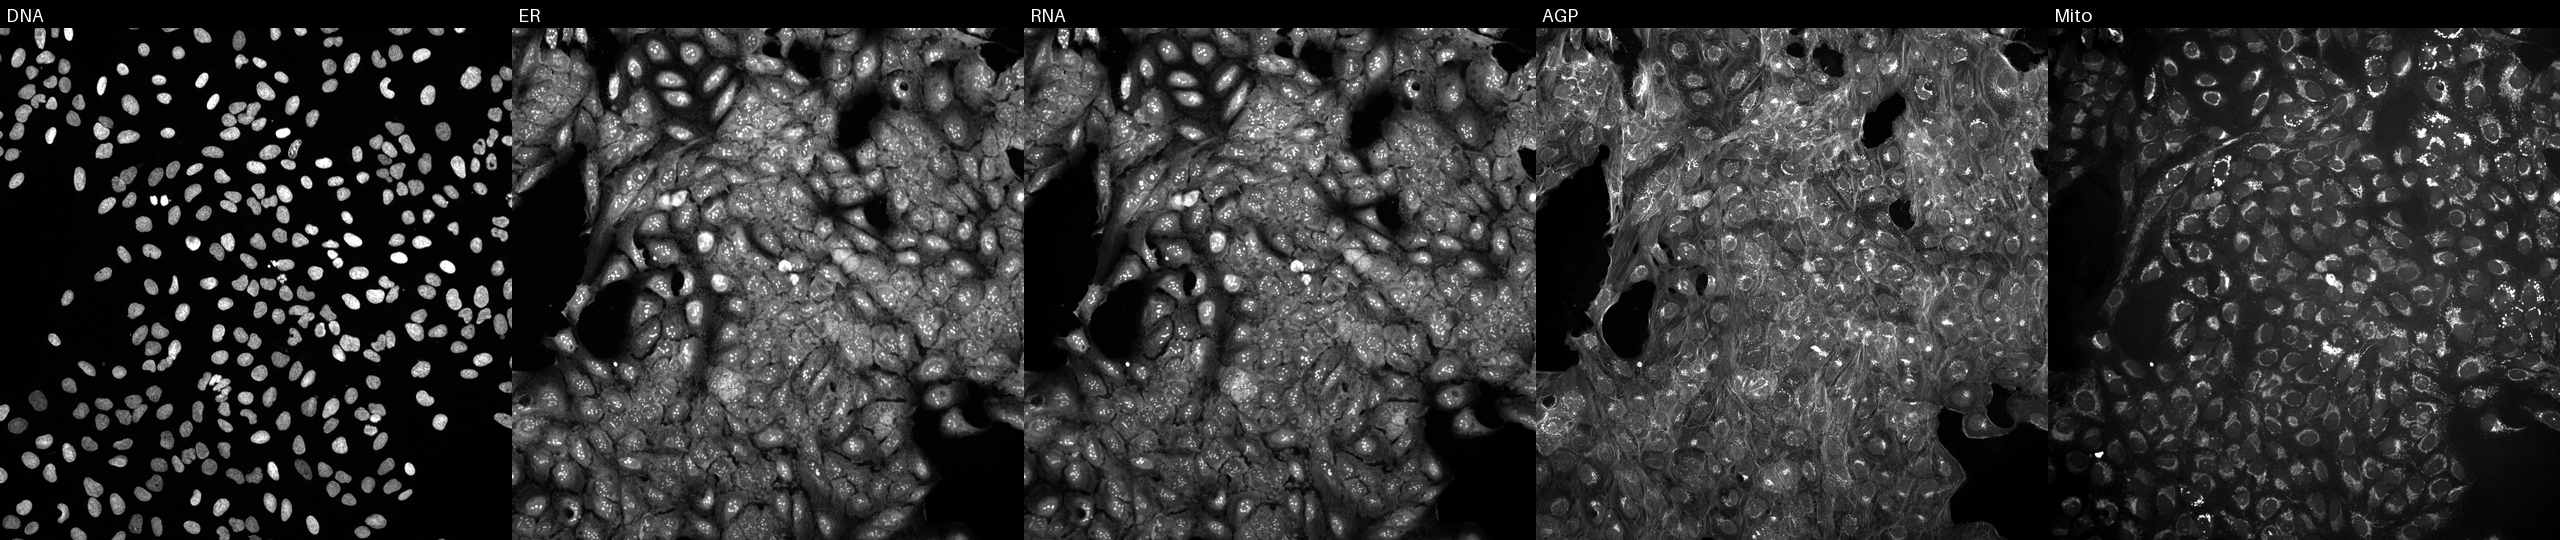
JUMP Cell Painting — COMPOUND plate. U2OS cells in an empty control well (no perturbation). From left to right: DNA (nuclei); ER (endoplasmic reticulum); RNA (nucleoli and cytoplasmic RNA); AGP (actin cytoskeleton, Golgi, and plasma membrane); Mito (mitochondria).